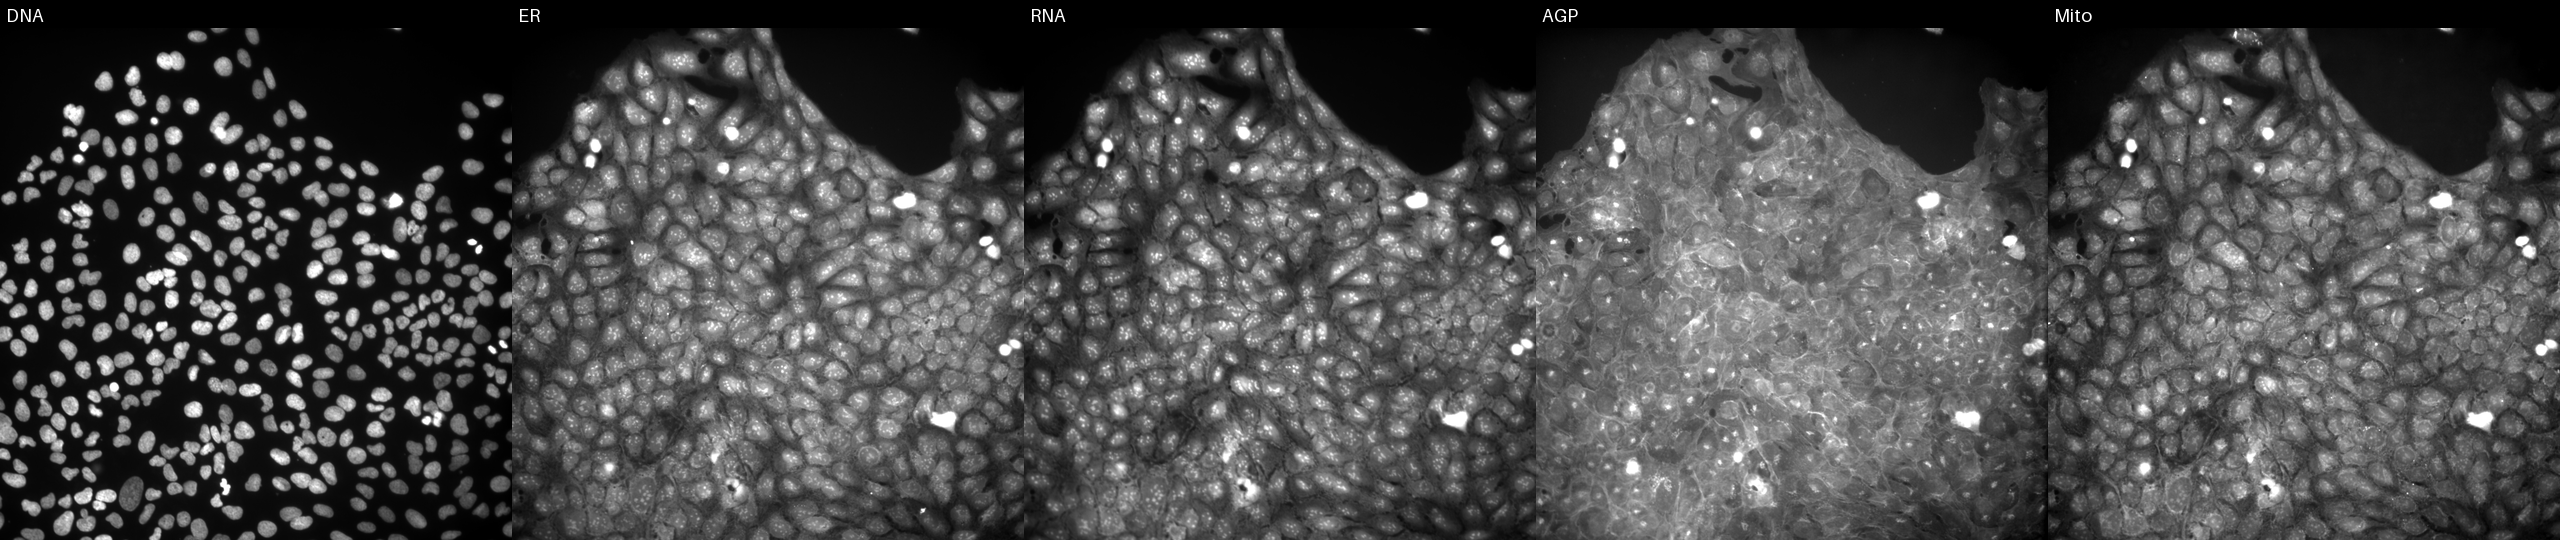
High-content fluorescence microscopy (Cell Painting). Cell line: U2OS. Perturbation: perturbed with a small-molecule compound [SMILES: O=C(CN(Cc1ccccc1)S(=O)(=O)c1ccccc1)N1CCOCC1] (JUMP id JCP2022_097954). Panels show, left to right, DNA (nuclei); ER (endoplasmic reticulum); RNA (nucleoli and cytoplasmic RNA); AGP (actin cytoskeleton, Golgi, and plasma membrane); Mito (mitochondria).